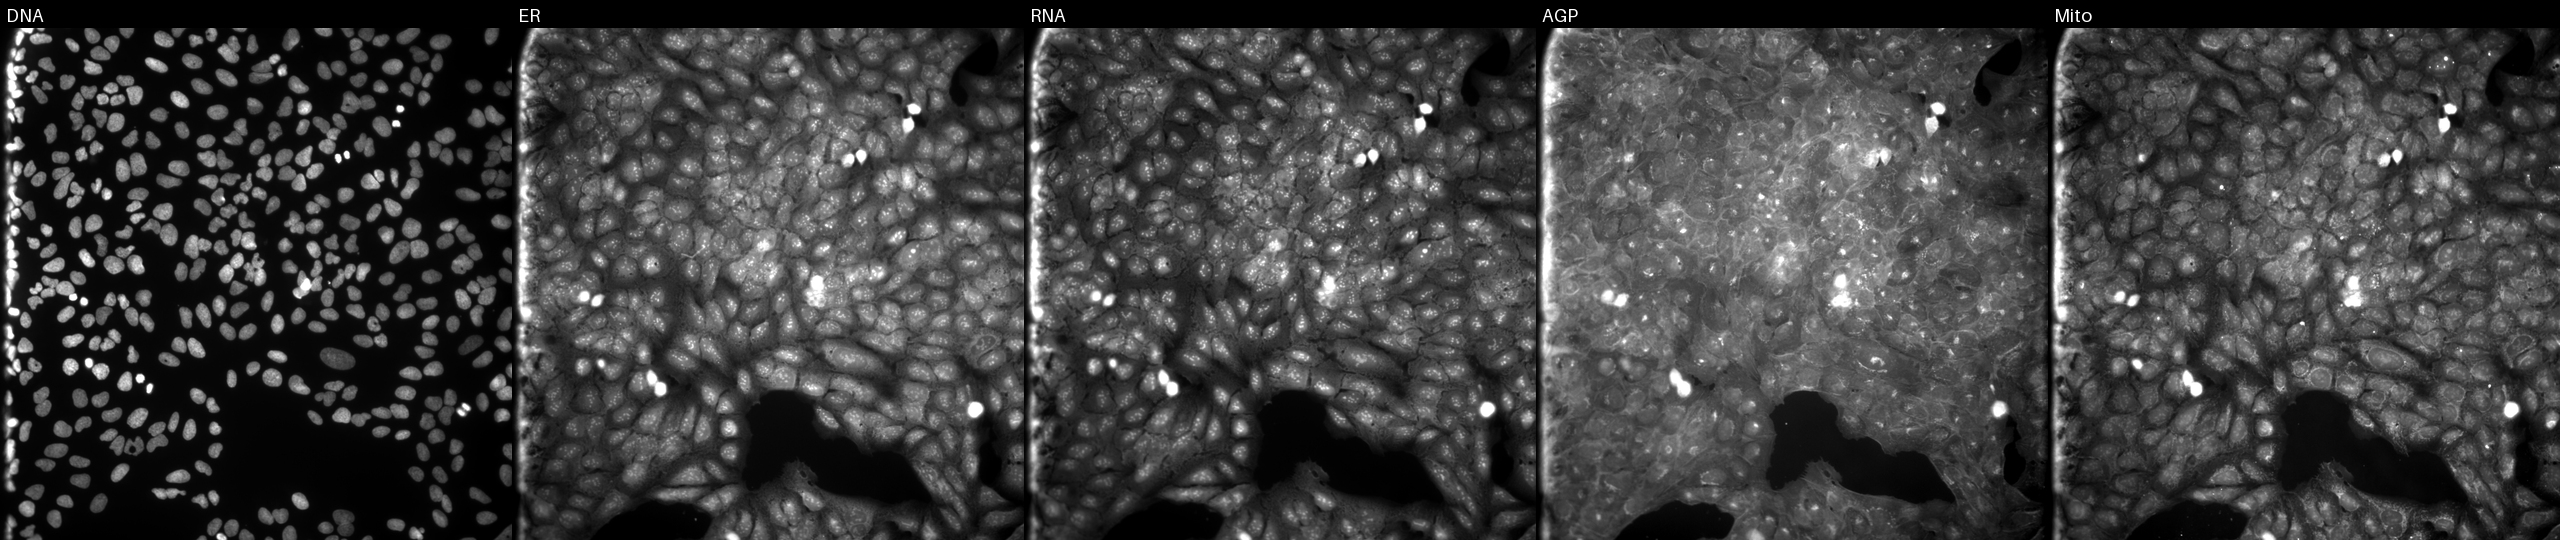
JUMP Cell Painting — COMPOUND plate. U2OS cells exposed to a small-molecule compound. Channels (left→right): DNA (nuclei); ER (endoplasmic reticulum); RNA (nucleoli and cytoplasmic RNA); AGP (actin cytoskeleton, Golgi, and plasma membrane); Mito (mitochondria).